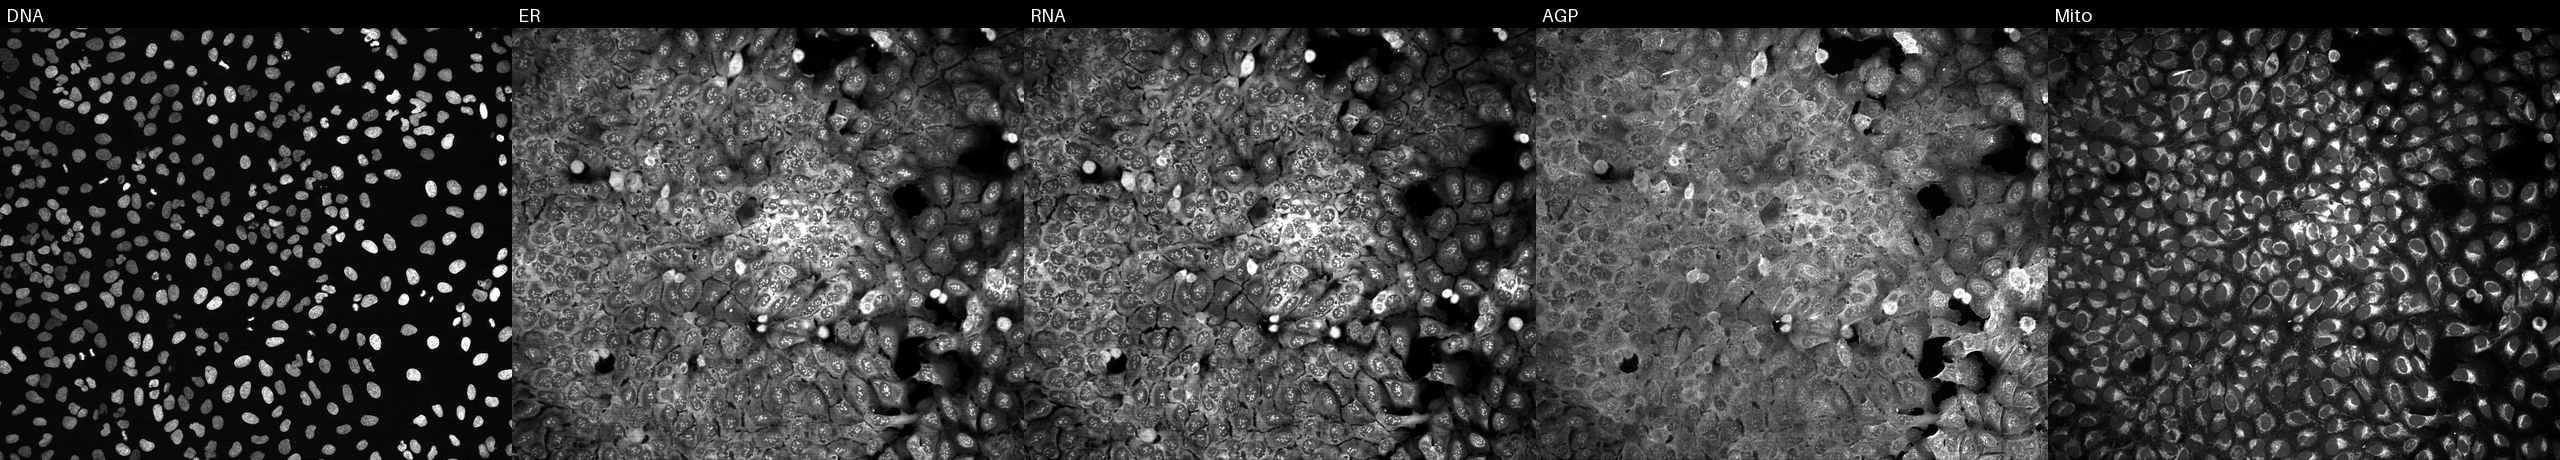
Channels (left→right): DNA (nuclei); ER (endoplasmic reticulum); RNA (nucleoli and cytoplasmic RNA); AGP (actin cytoskeleton, Golgi, and plasma membrane); Mito (mitochondria). U2OS osteosarcoma cells with a non-targeting CRISPR guide (negative control). Cell Painting assay, JUMP-CP dataset. Source 13, plate CP-CC9-R3-02, well M02.